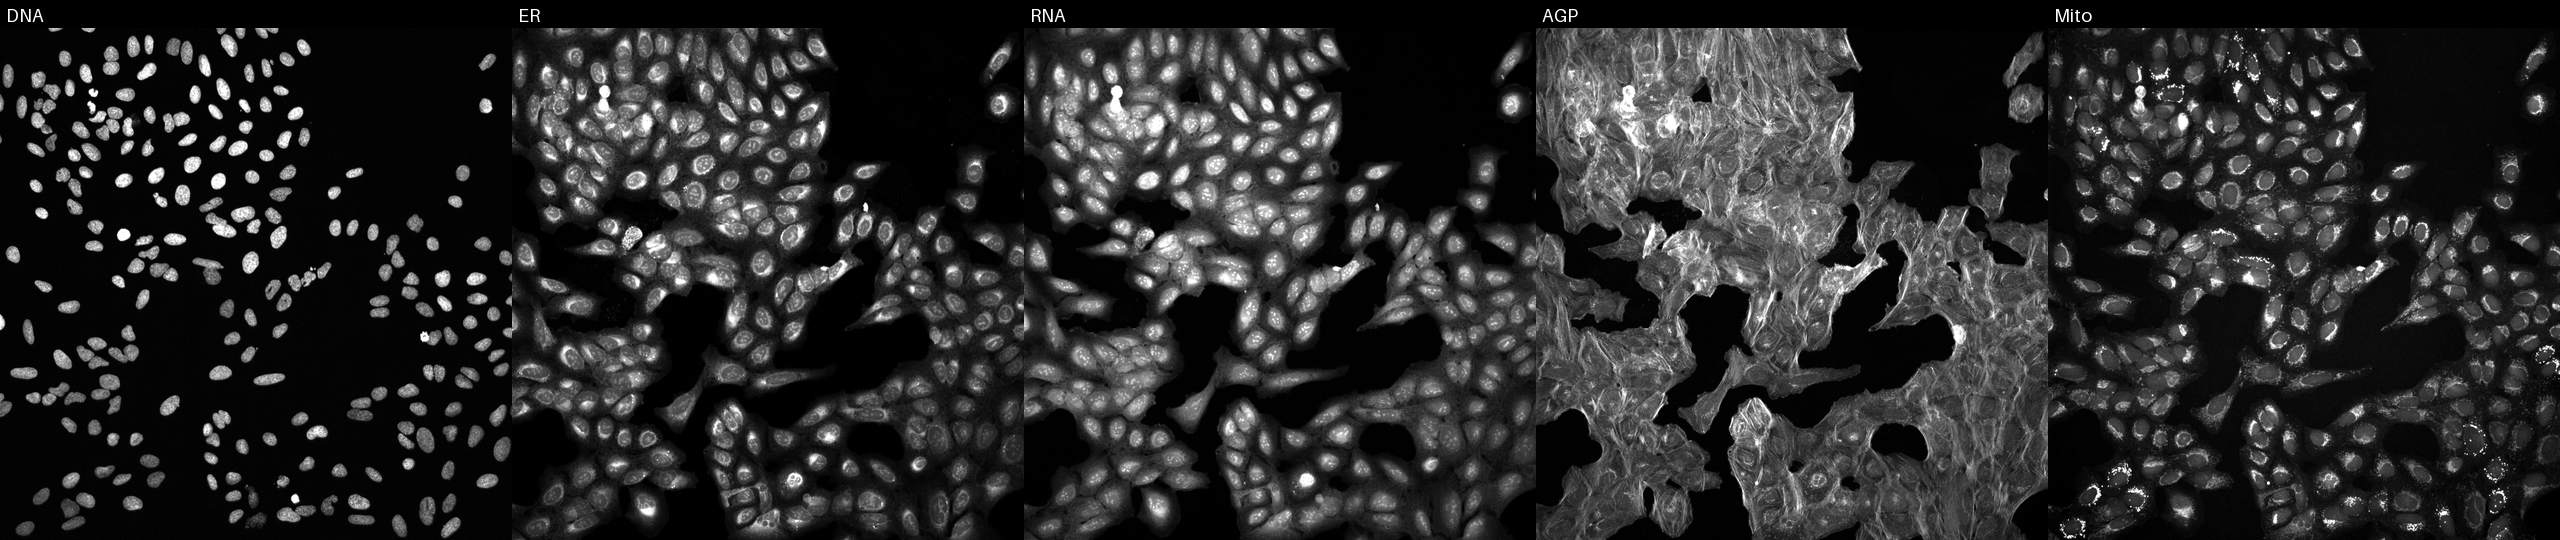
U2OS cells, Cell Painting assay, perturbed with a small-molecule compound (InChIKey WNNJAPQRRKROFC-UHFFFAOYSA-N) (JUMP id JCP2022_099939). The five panels, left to right, show DNA, ER, RNA, AGP, and Mito. Each panel is percentile-stretched 16-bit fluorescence.